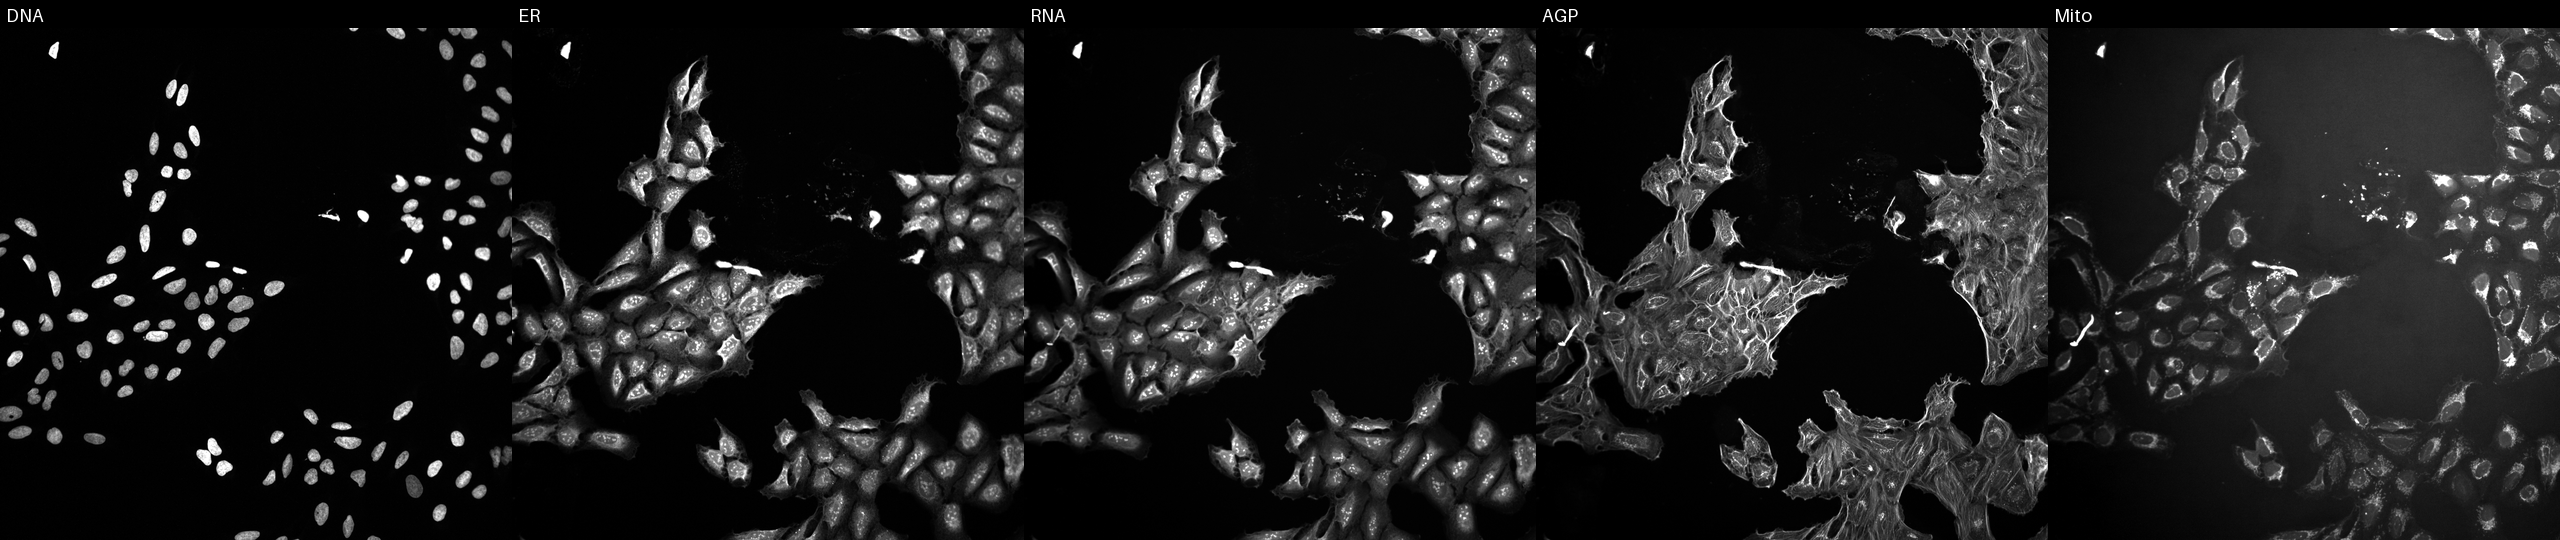
JUMP Cell Painting — TARGET2 plate. U2OS cells treated with a small-molecule compound (InChIKey MXJWRABVEGLYDG-UHFFFAOYSA-N) (JUMP id JCP2022_057163). From left to right: Hoechst 33342, concanavalin A, SYTO 14, phalloidin and WGA, MitoTracker.